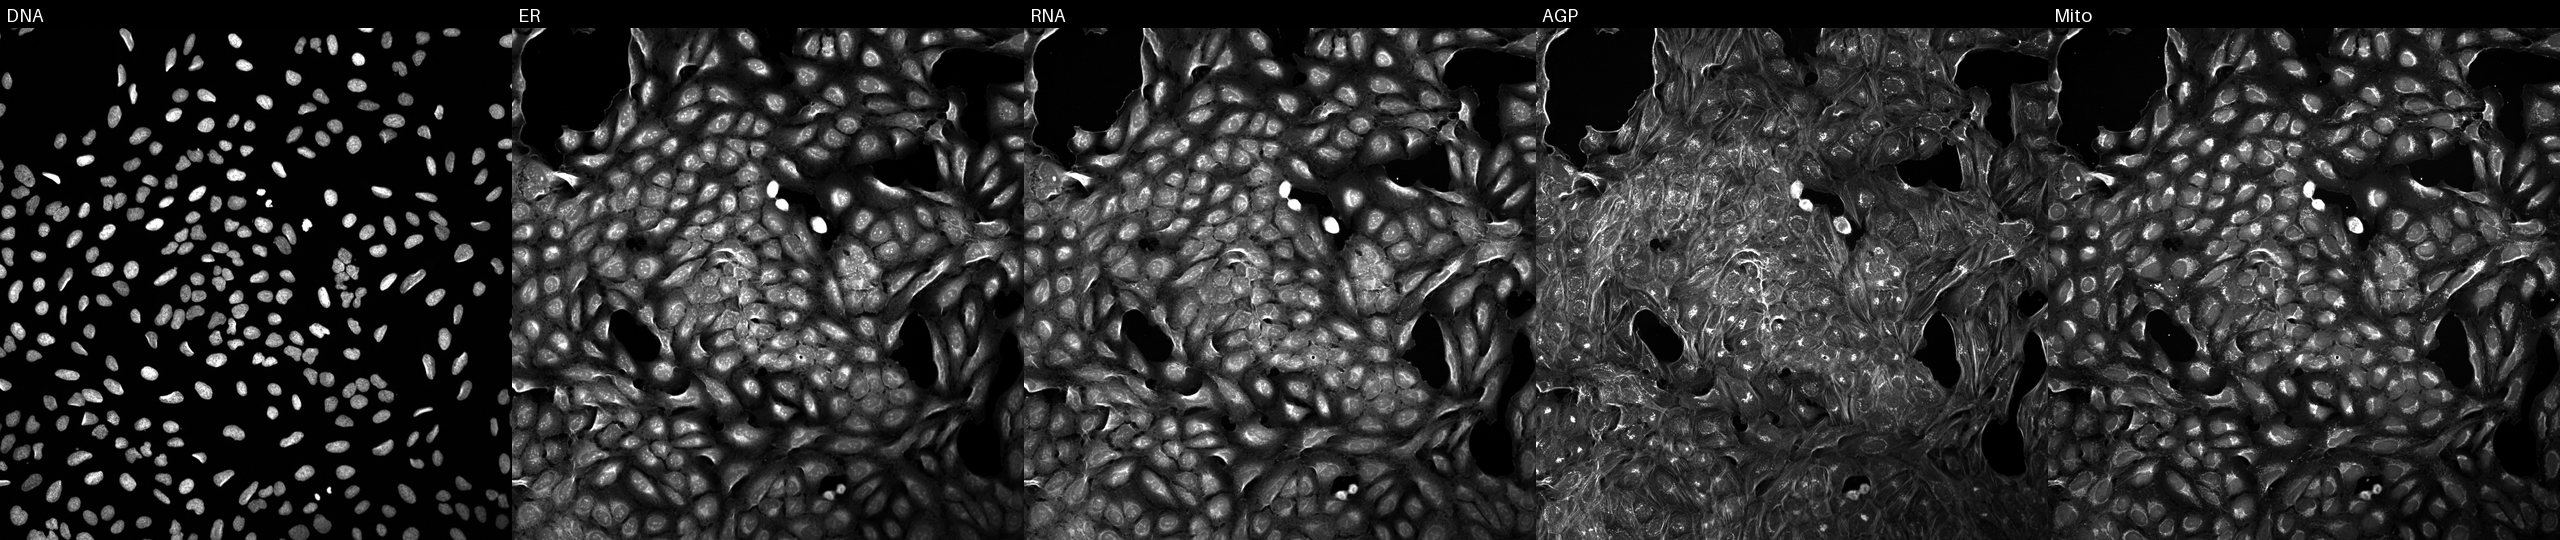
High-content fluorescence microscopy (Cell Painting). Cell line: U2OS. Perturbation: treated with a small-molecule compound [SMILES: Cn1c(CNC(=O)CCC2CCN(S(=O)(=O)c3ccccc3)CC2)nc2ccccc21]. Panels show, left to right, Hoechst 33342, concanavalin A, SYTO 14, phalloidin and WGA, MitoTracker.